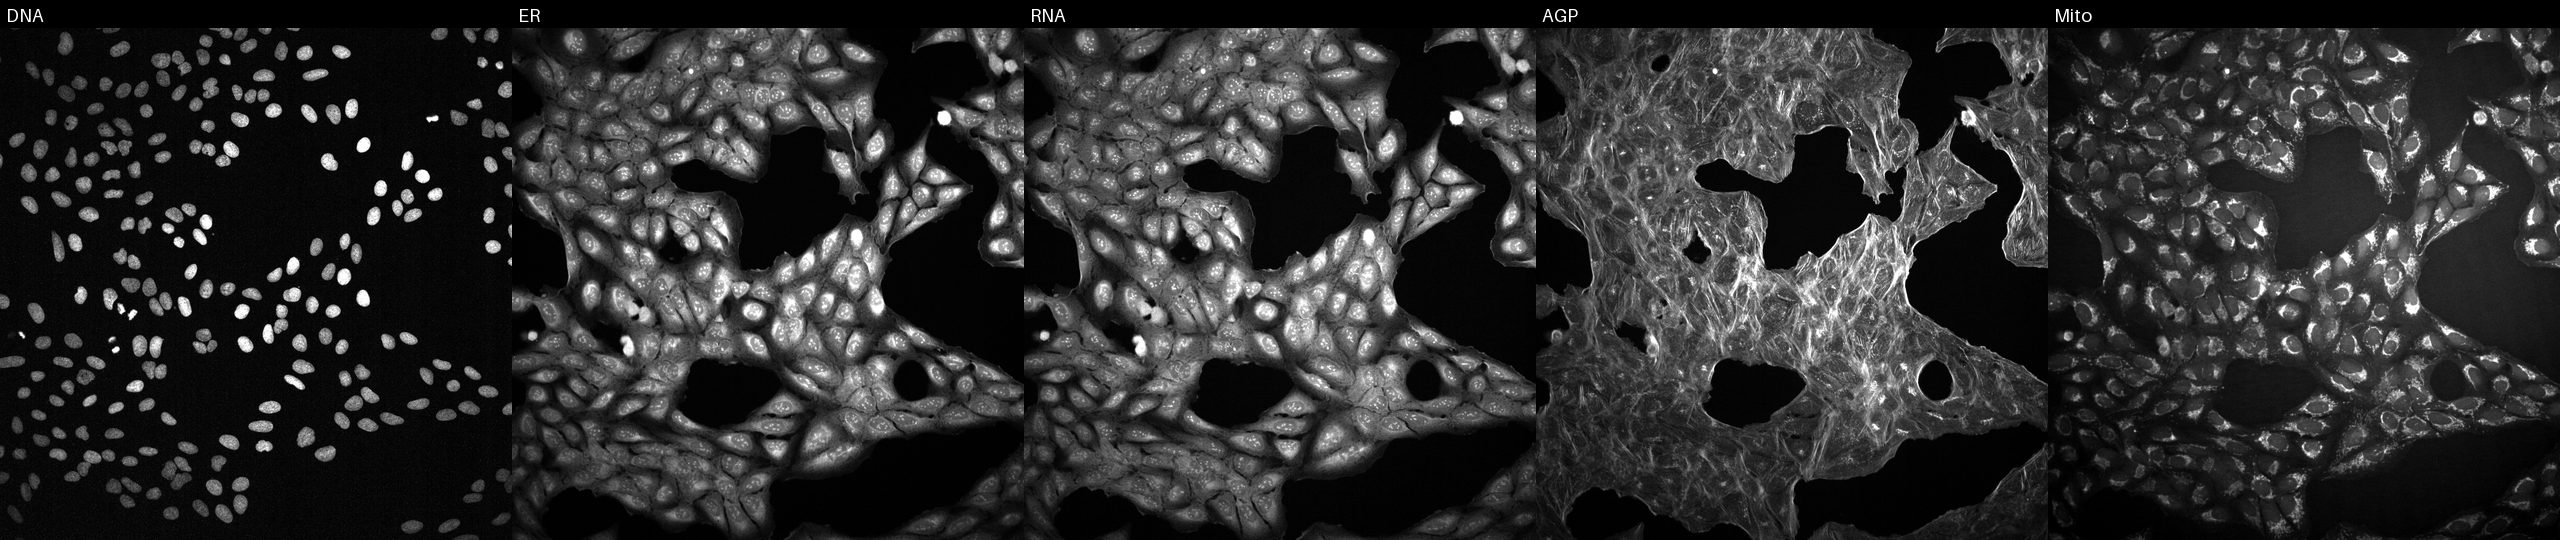
U2OS cells, Cell Painting assay, treated with a small-molecule compound [SMILES: O=C(O)CC(O)(CC(=O)O)C(=O)O]. Panels show, left to right, DNA (nuclei); ER (endoplasmic reticulum); RNA (nucleoli and cytoplasmic RNA); AGP (actin cytoskeleton, Golgi, and plasma membrane); Mito (mitochondria). Each panel is percentile-stretched 16-bit fluorescence.